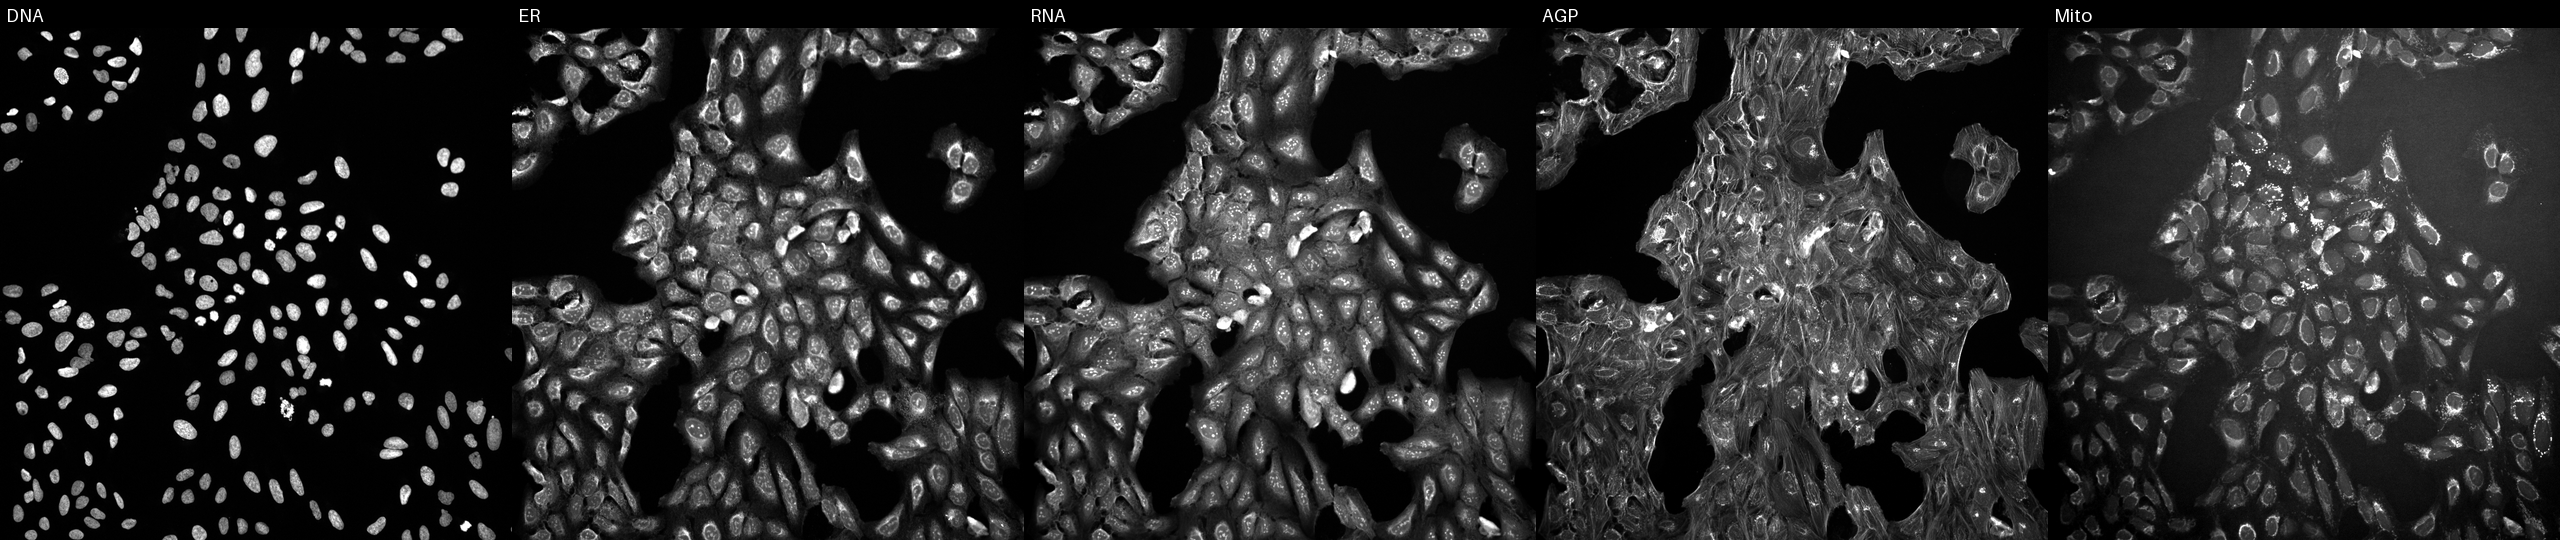
High-content fluorescence microscopy (Cell Painting). Cell line: U2OS. Perturbation: treated with a small-molecule compound (InChIKey PTVXLOBHDBXXES-UHFFFAOYSA-N). From left to right: DNA, ER, RNA, AGP, and Mito. Source 10, plate Dest210531-152324, well B07.